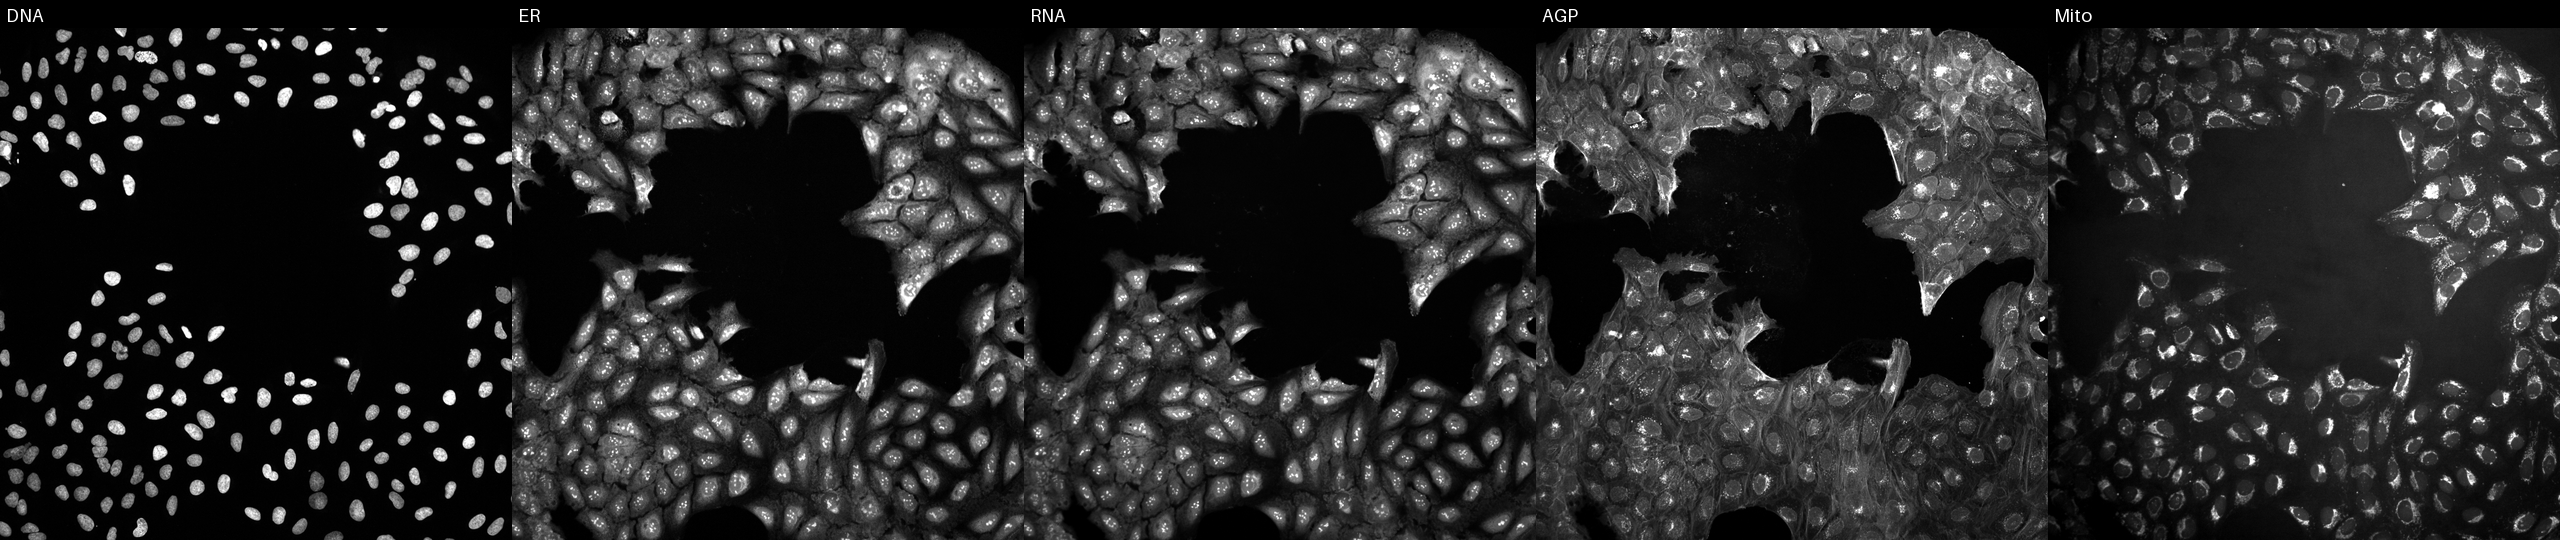
Five-channel Cell Painting image of U2OS cells in an empty control well (no perturbation) (JUMP id JCP2022_999999). Channels (left→right): DNA (nuclei); ER (endoplasmic reticulum); RNA (nucleoli and cytoplasmic RNA); AGP (actin cytoskeleton, Golgi, and plasma membrane); Mito (mitochondria). Source 10, plate Dest210531-152149, well E09.